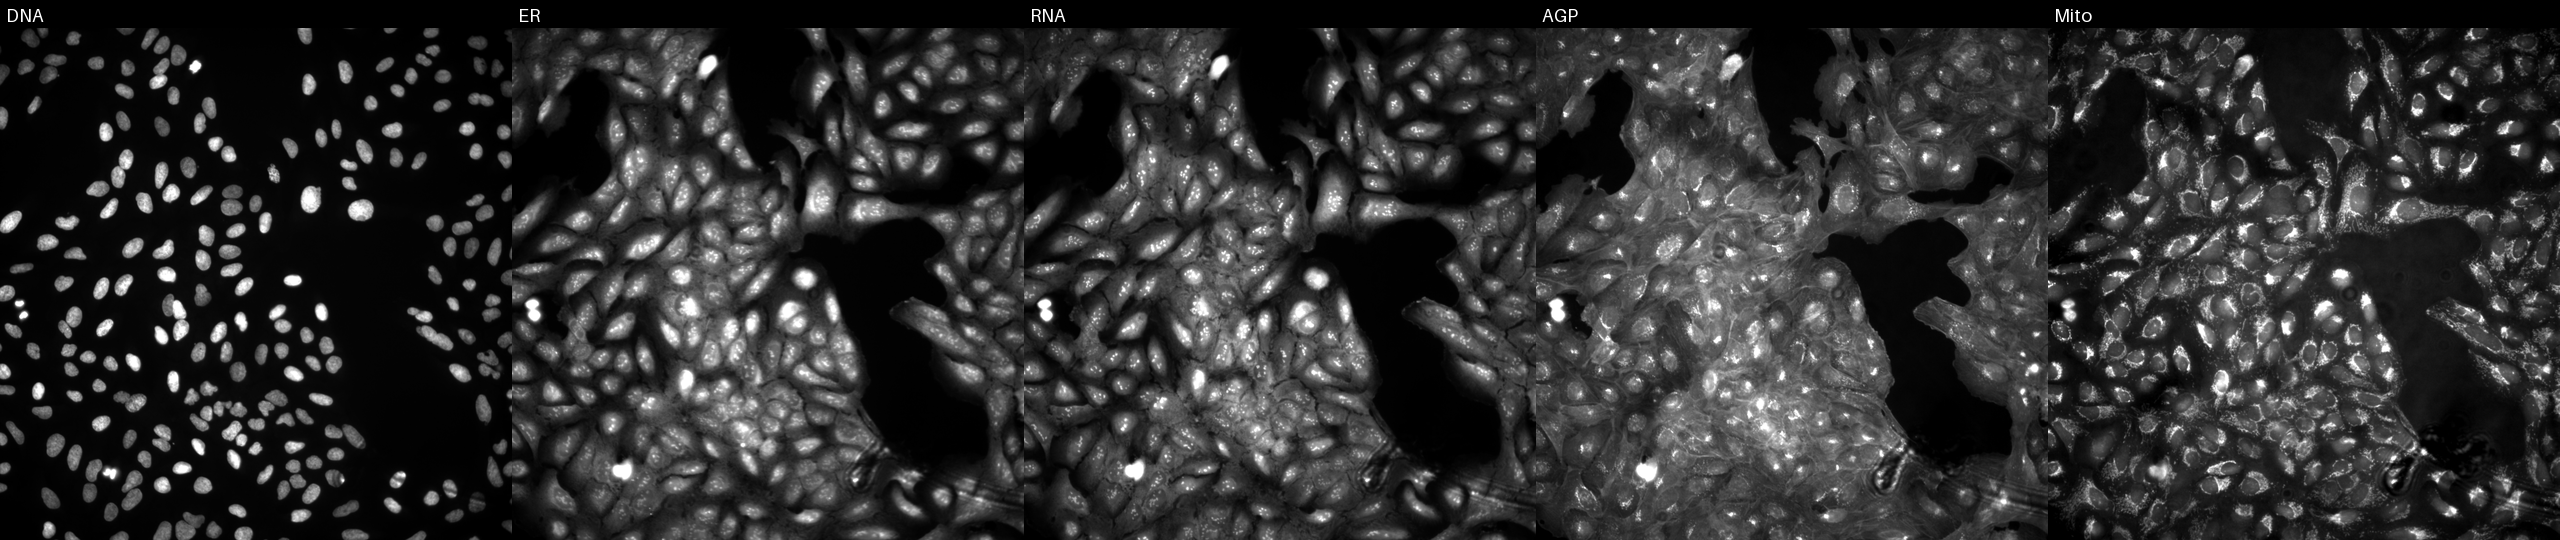
This image strip shows the five Cell Painting channels for a single field of U2OS cells in an empty control well (no perturbation). Channels (left→right): DNA, ER, RNA, AGP, and Mito. Source 4, plate BR00123946, well B01.